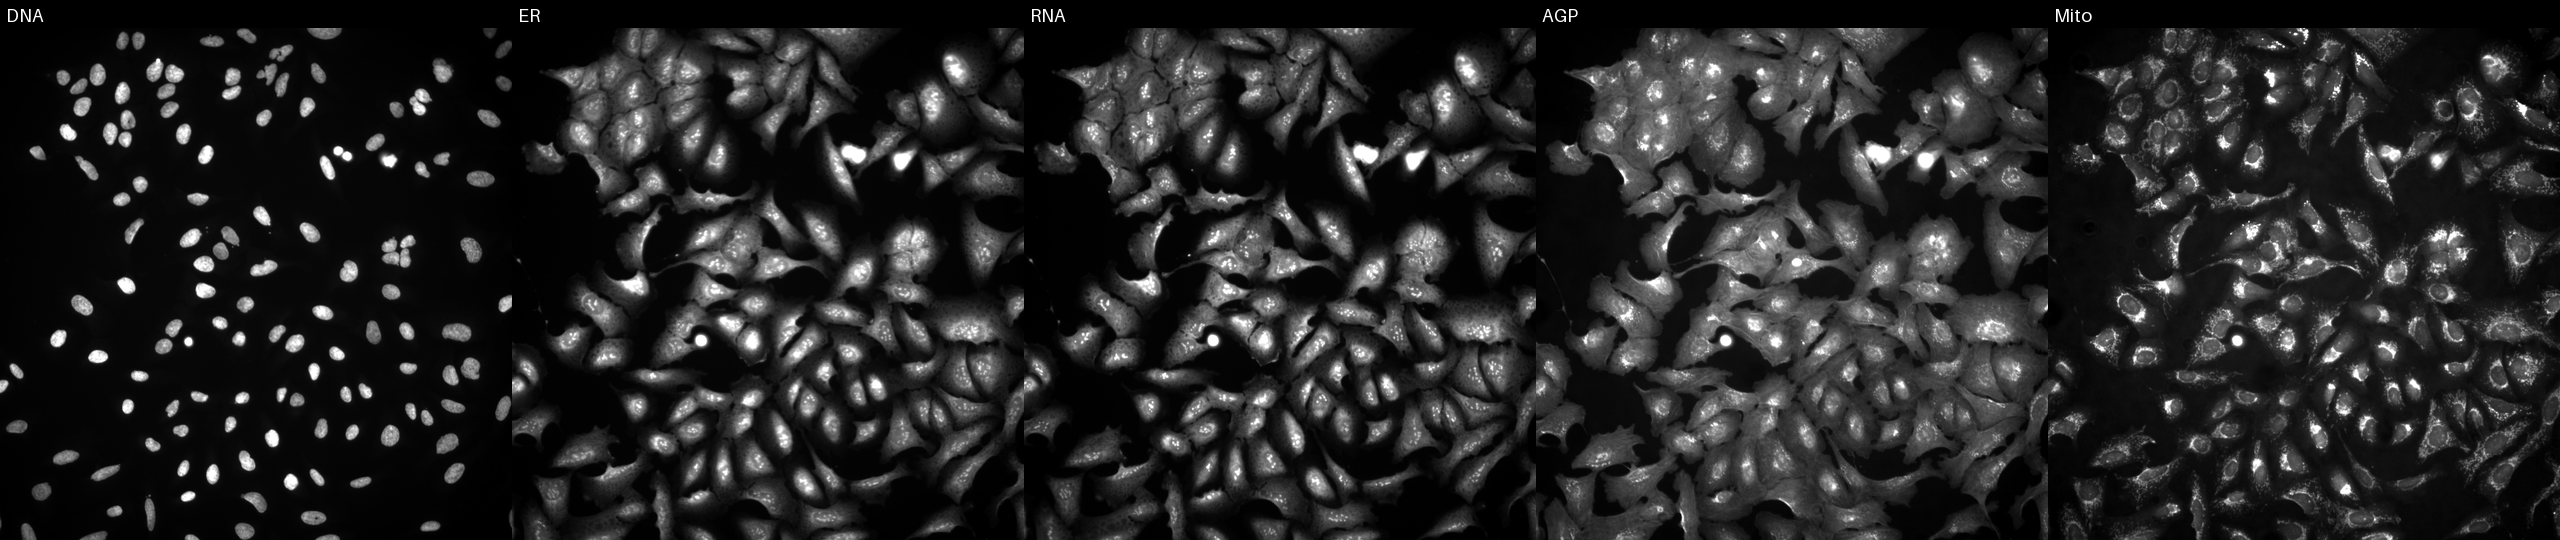
High-content fluorescence microscopy (Cell Painting). Cell line: U2OS. Perturbation: transduced with an ORF construct for UBE2R2. Channels (left→right): DNA, ER, RNA, AGP, and Mito.